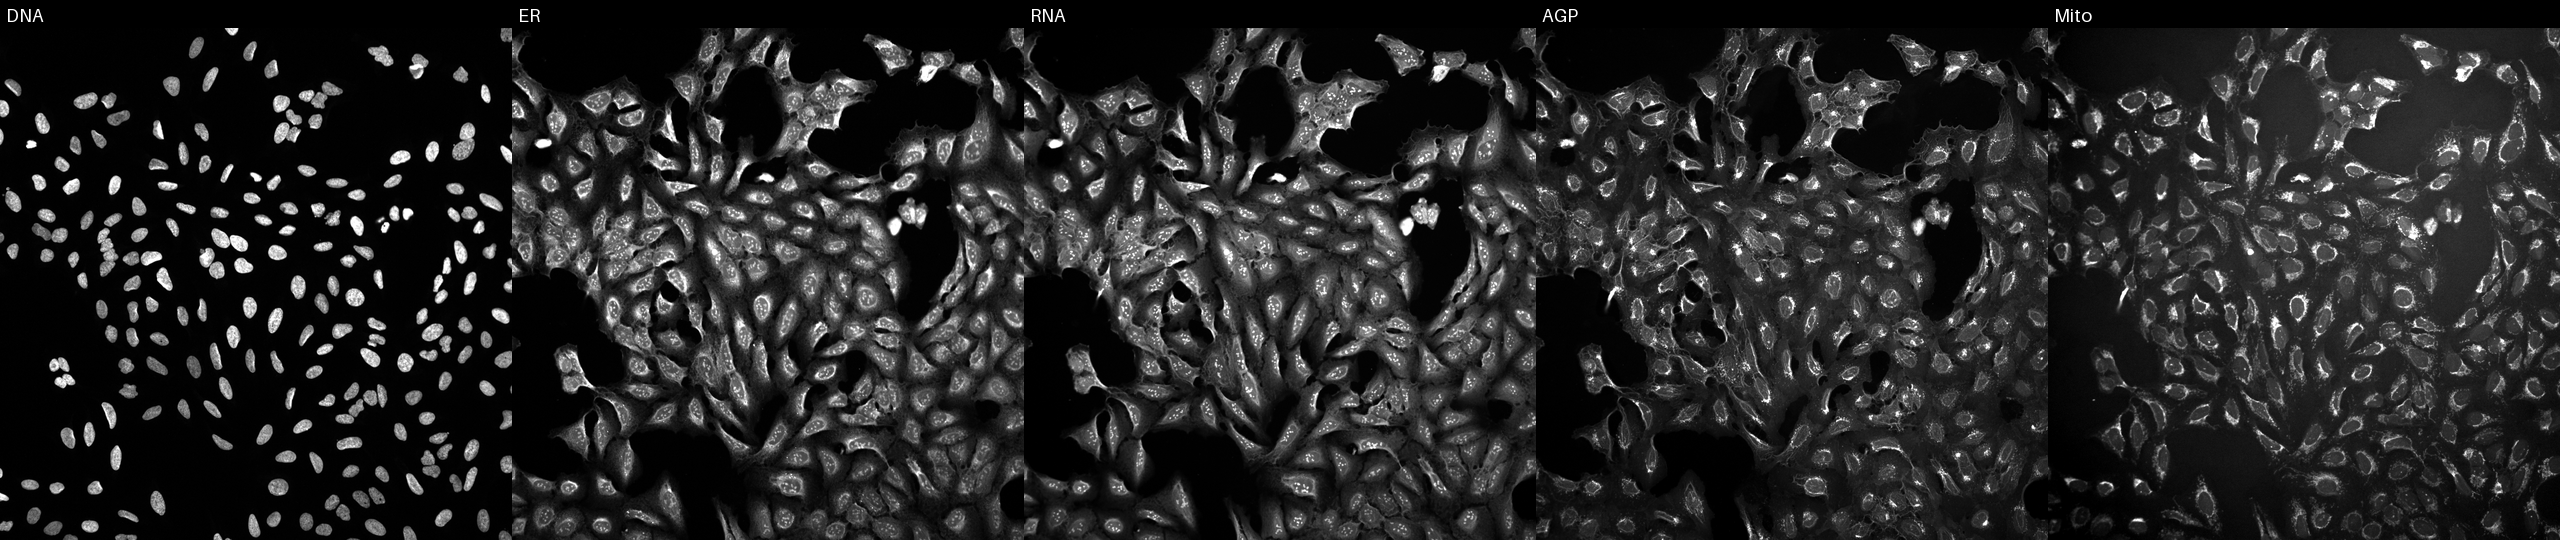
High-content fluorescence microscopy (Cell Painting). Cell line: U2OS. Perturbation: perturbed with a small-molecule compound (InChIKey PDMUGYOXRHVNMO-UHFFFAOYSA-N) [SMILES: OCCn1cc(-c2cnc3nnn(Cc4ccc5ncccc5c4)c3n2)cn1] (JUMP id JCP2022_067886). Channels (left→right): DNA (nuclei); ER (endoplasmic reticulum); RNA (nucleoli and cytoplasmic RNA); AGP (actin cytoskeleton, Golgi, and plasma membrane); Mito (mitochondria). Source 10, plate Dest210803-153958, well L08.